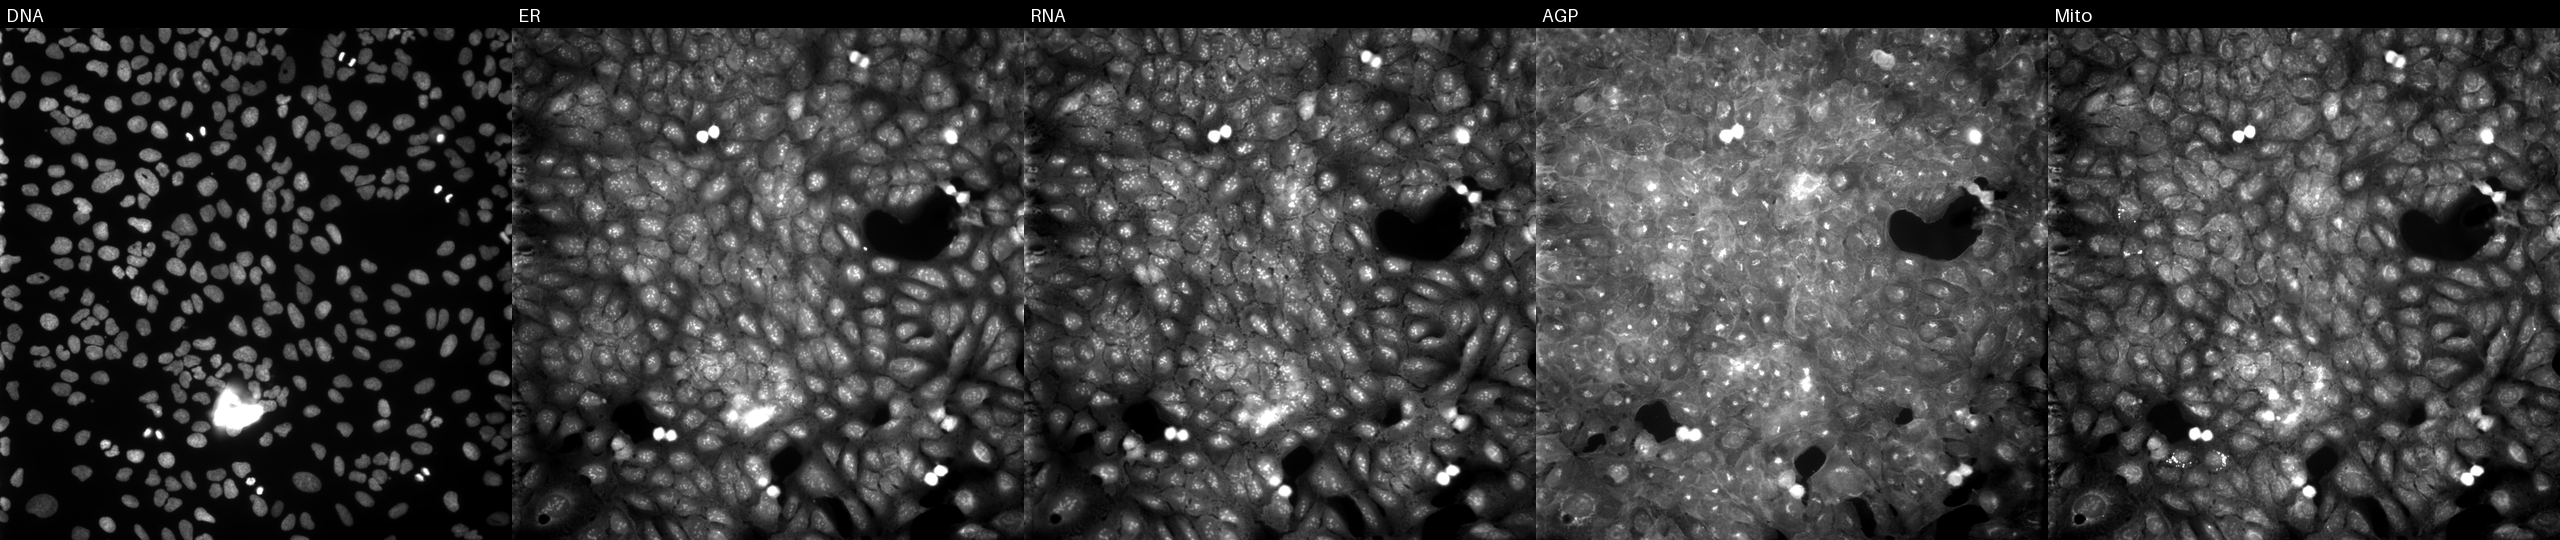
The five panels, left to right, show Hoechst 33342, concanavalin A, SYTO 14, phalloidin and WGA, MitoTracker. U2OS osteosarcoma cells exposed to a small-molecule compound (InChIKey GLQFKGIBFUOIJO-UHFFFAOYSA-N). Cell Painting assay, JUMP-CP dataset.